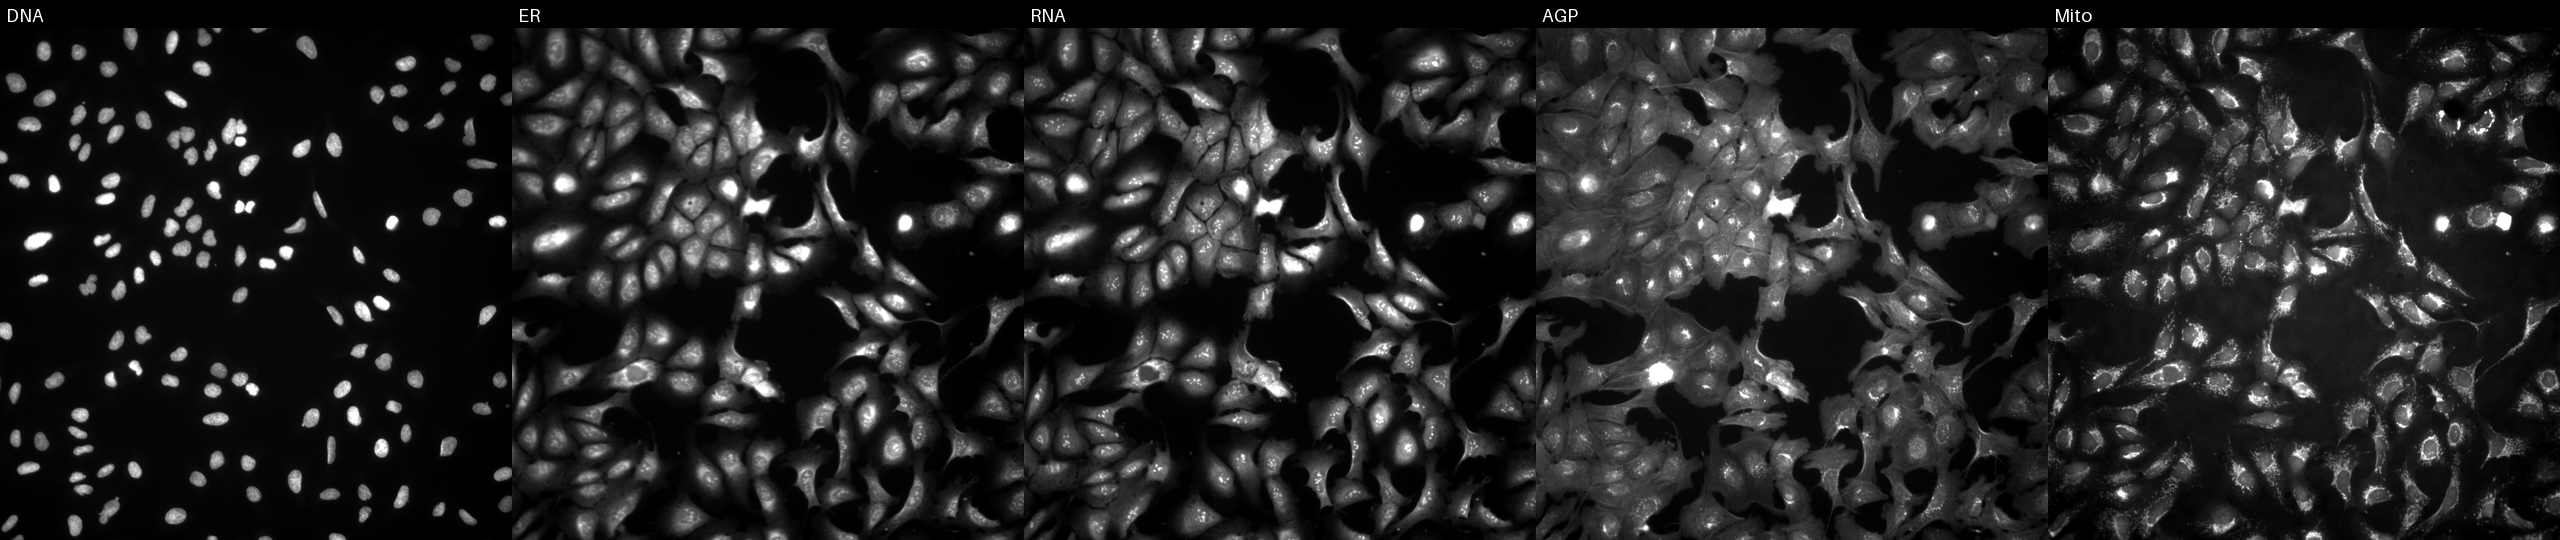
U2OS cells, Cell Painting assay, with SMIM19 overexpressed (ORF). Panels show, left to right, DNA, ER, RNA, AGP, and Mito. Each panel is percentile-stretched 16-bit fluorescence.